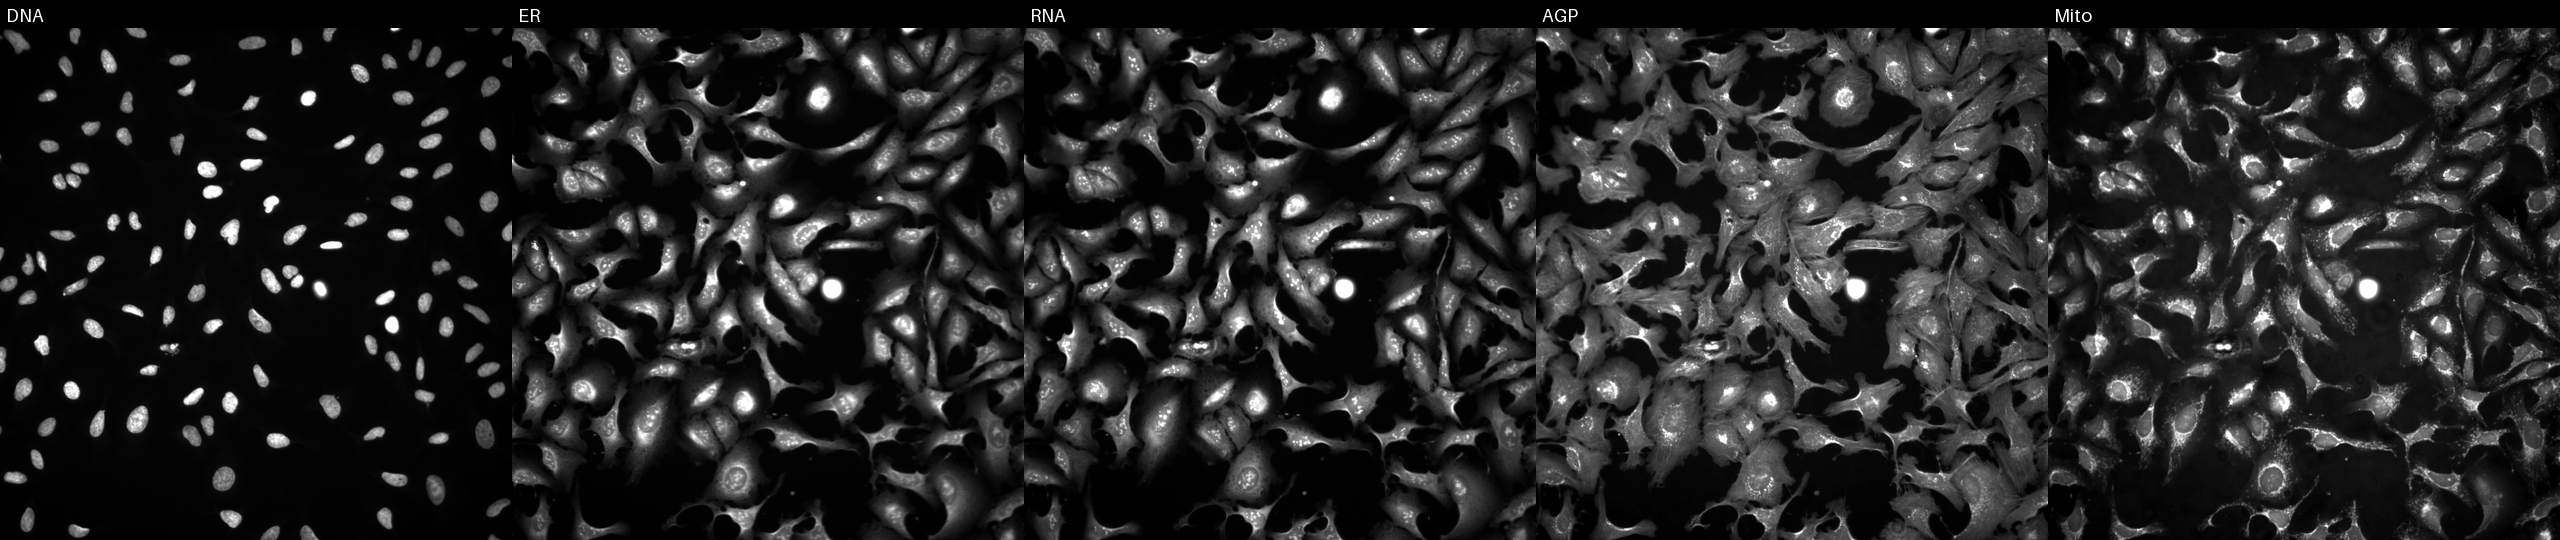
High-content fluorescence microscopy (Cell Painting). Cell line: U2OS. Perturbation: with PRKCI overexpressed (ORF). The five panels, left to right, show Hoechst 33342, concanavalin A, SYTO 14, phalloidin and WGA, MitoTracker. Source 4, plate BR00123945, well N19.